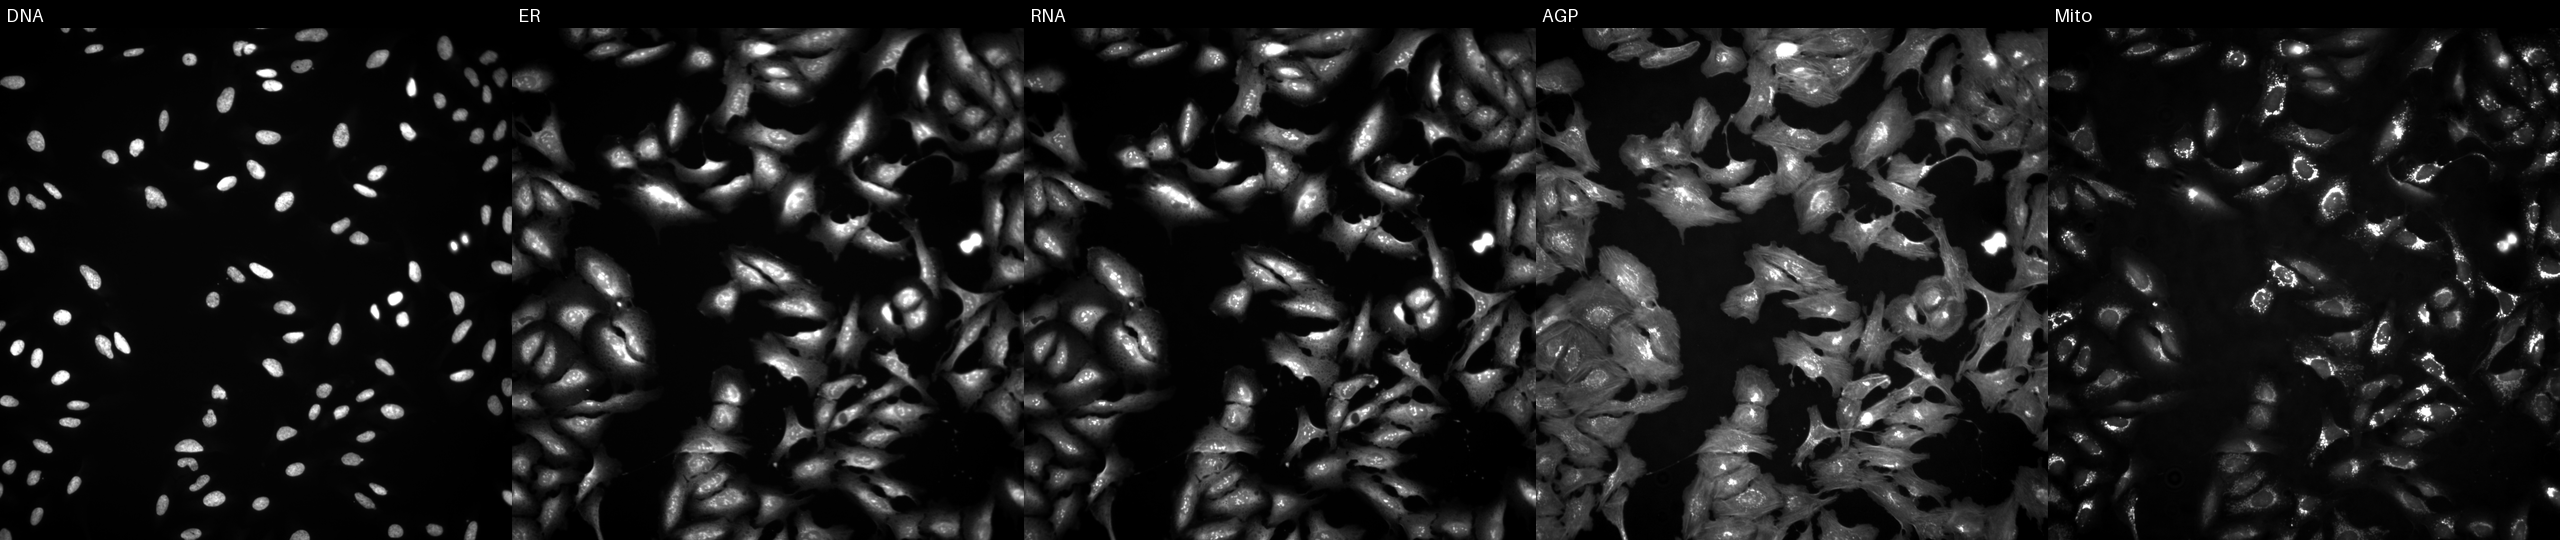
This image strip shows the five Cell Painting channels for a single field of U2OS cells overexpressing DGUOK via ORF transduction. Panels show, left to right, Hoechst 33342, concanavalin A, SYTO 14, phalloidin and WGA, MitoTracker.